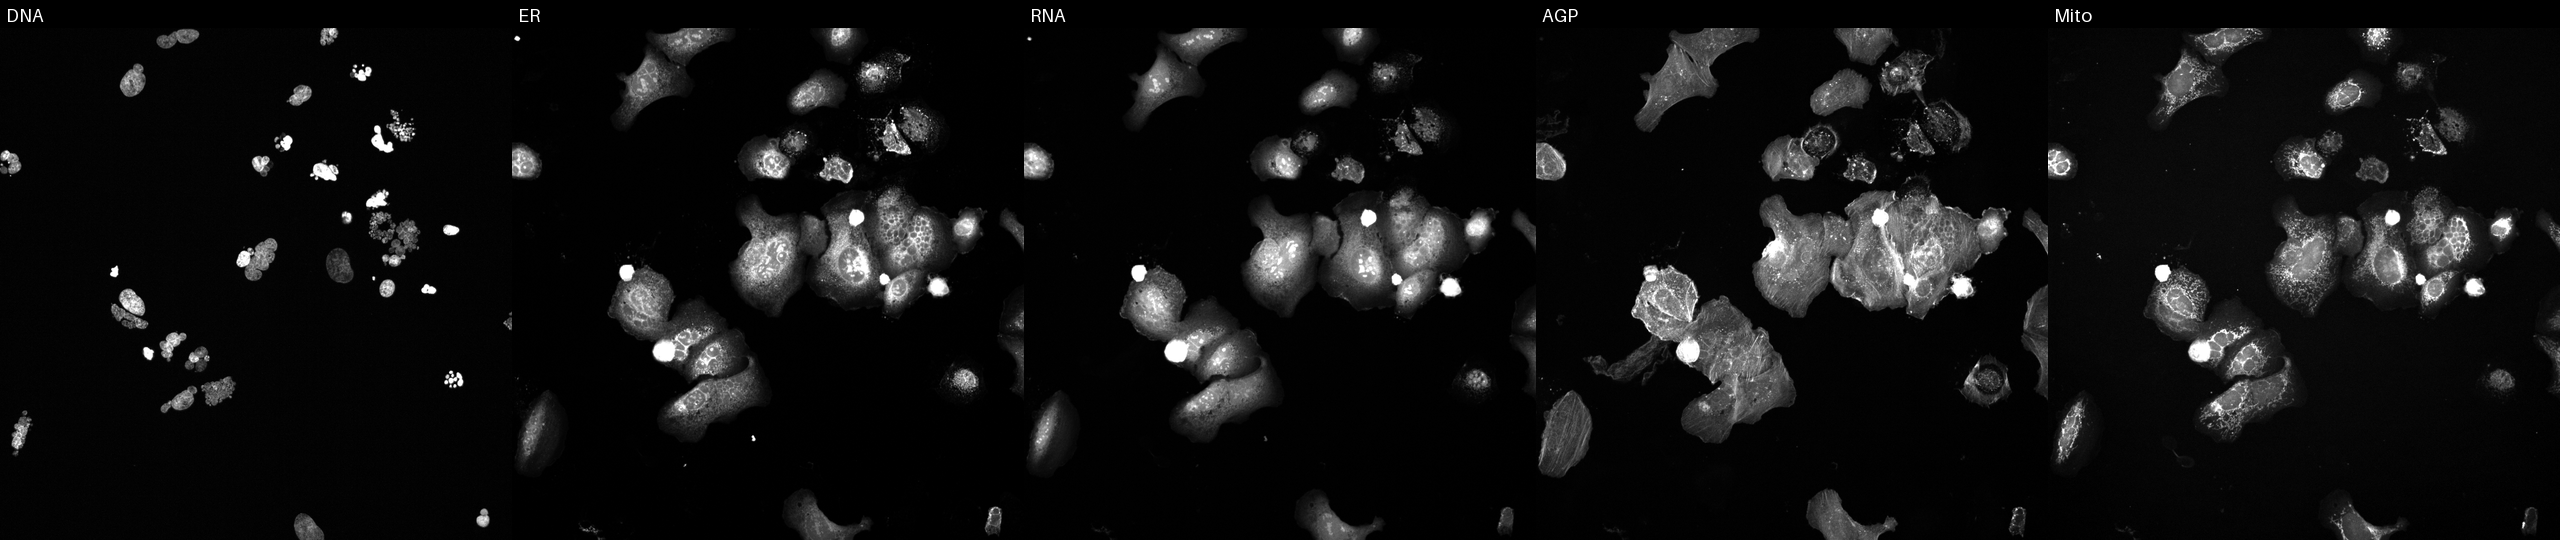
JUMP Cell Painting — TARGET2 plate. U2OS cells perturbed with a small-molecule compound (InChIKey RAOCRURYZCVHMG-UHFFFAOYSA-N) (JUMP id JCP2022_077096). From left to right: DNA, ER, RNA, AGP, and Mito. Source 6, plate 110000294901, well F11.